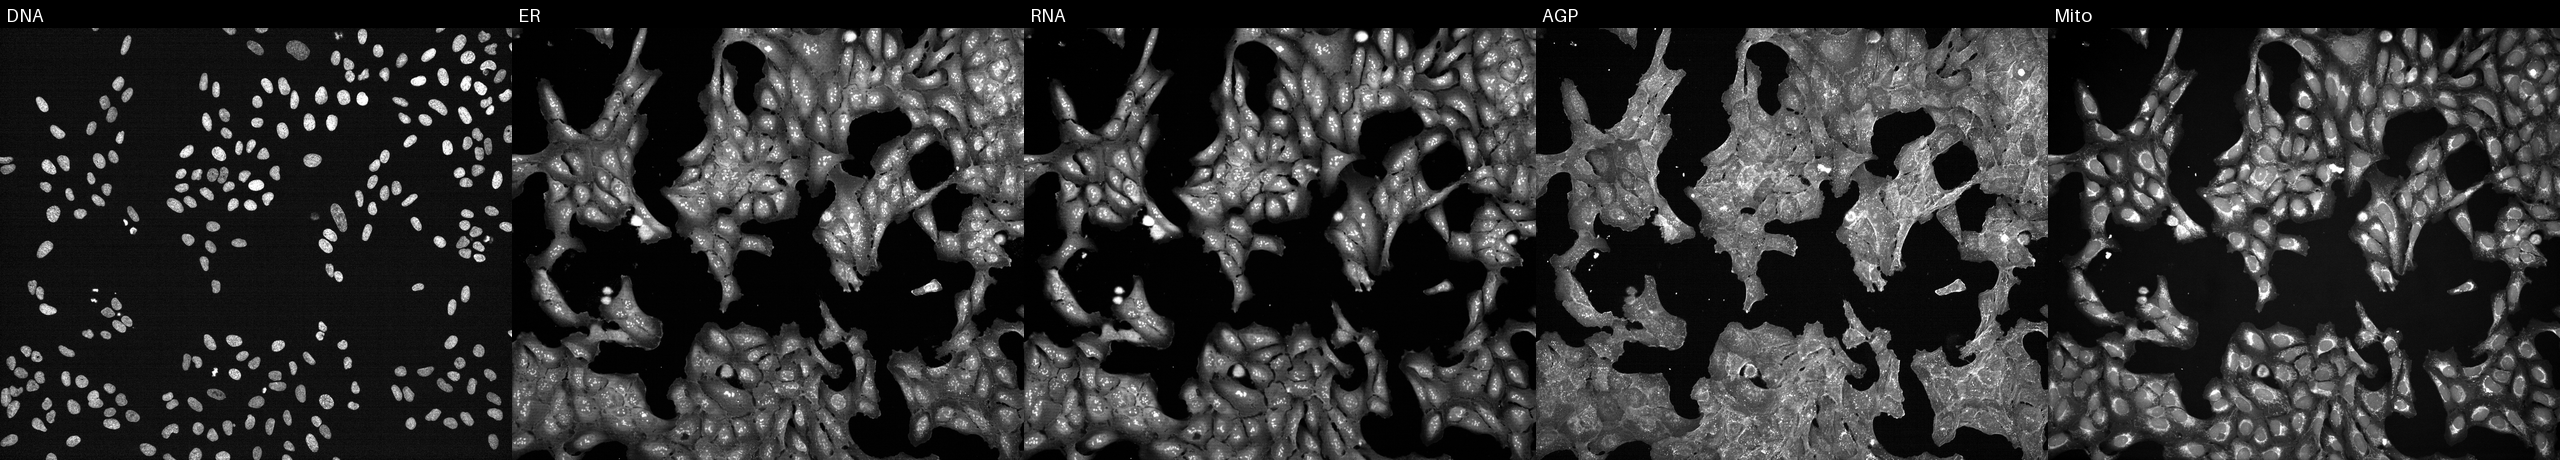
High-content fluorescence microscopy (Cell Painting). Cell line: U2OS. Perturbation: exposed to a small-molecule compound (InChIKey XXRCUYVCPSWGCC-UHFFFAOYSA-N) (JUMP id JCP2022_106722). From left to right: DNA (nuclei); ER (endoplasmic reticulum); RNA (nucleoli and cytoplasmic RNA); AGP (actin cytoskeleton, Golgi, and plasma membrane); Mito (mitochondria). Source 7, plate CP2-SC1-25, well E11.